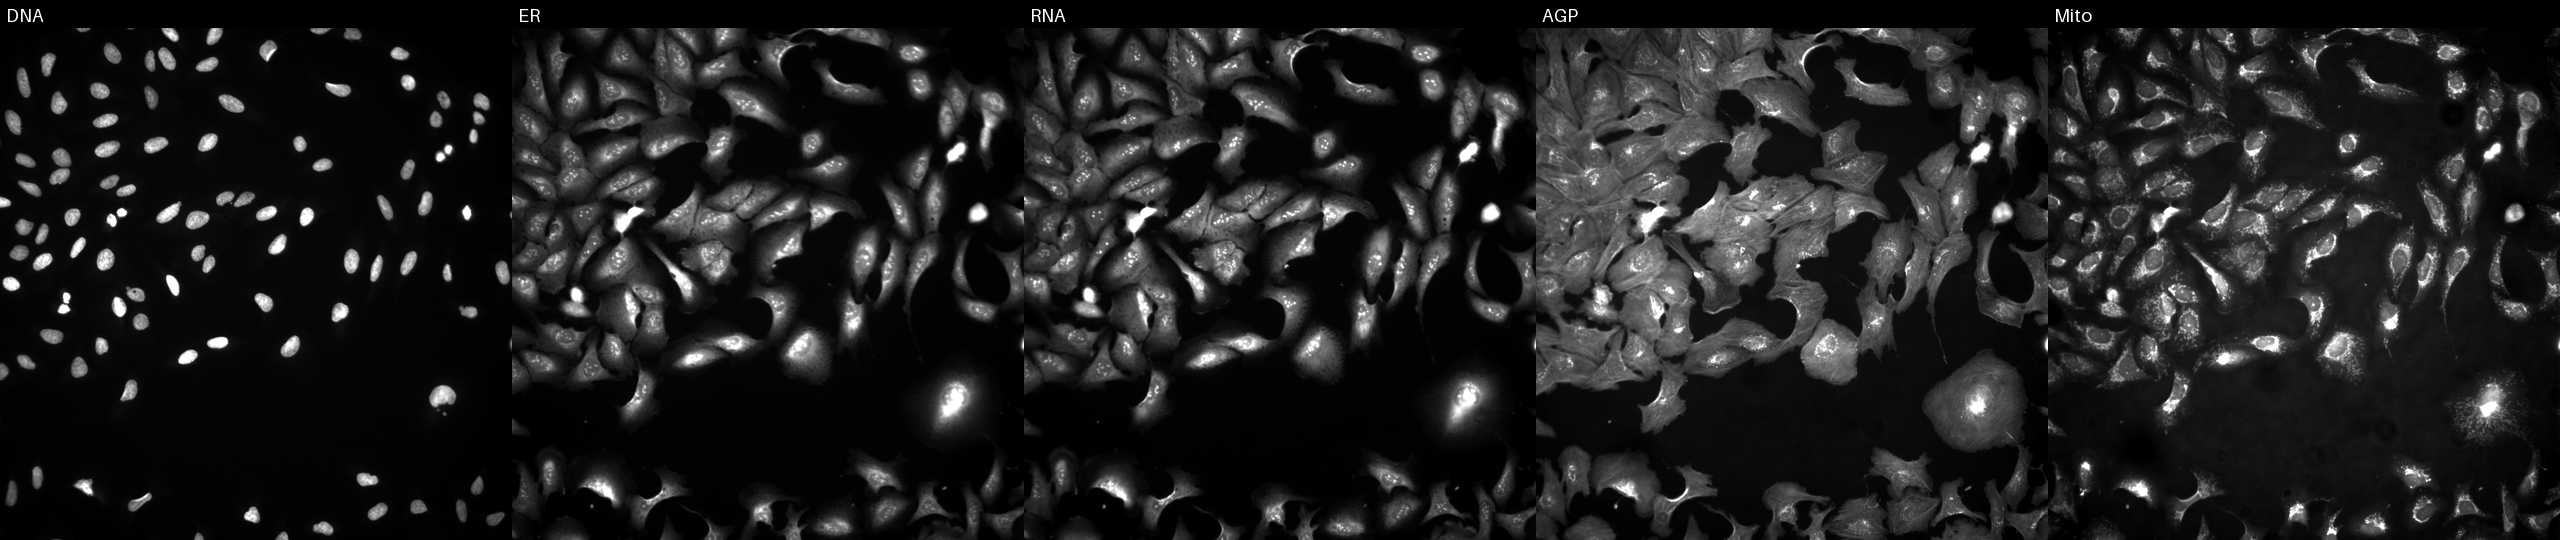
The five panels, left to right, show DNA, ER, RNA, AGP, and Mito. U2OS osteosarcoma cells with NAPRT overexpressed (ORF) (JUMP id JCP2022_913388). Cell Painting assay, JUMP-CP dataset.